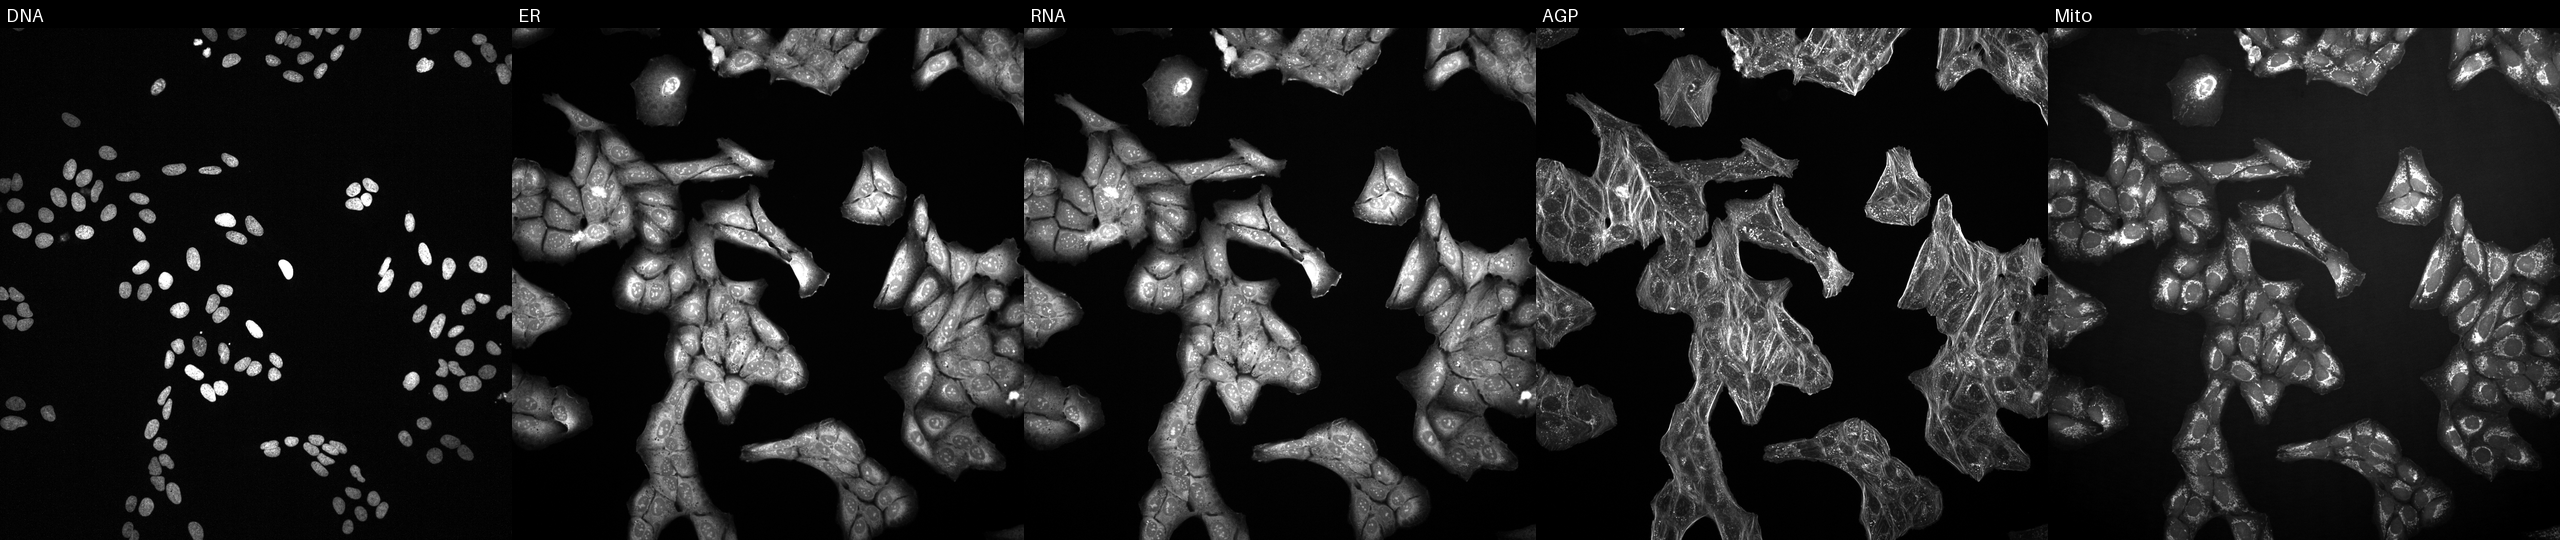
Five-channel Cell Painting image of U2OS cells perturbed with a small-molecule compound (InChIKey XXJWYDDUDKYVKI-UHFFFAOYSA-N) [SMILES: COc1cc2c(Oc3ccc4[nH]c(C)cc4c3F)ncnc2cc1OCCCN1CCCC1]. From left to right: Hoechst 33342, concanavalin A, SYTO 14, phalloidin and WGA, MitoTracker.